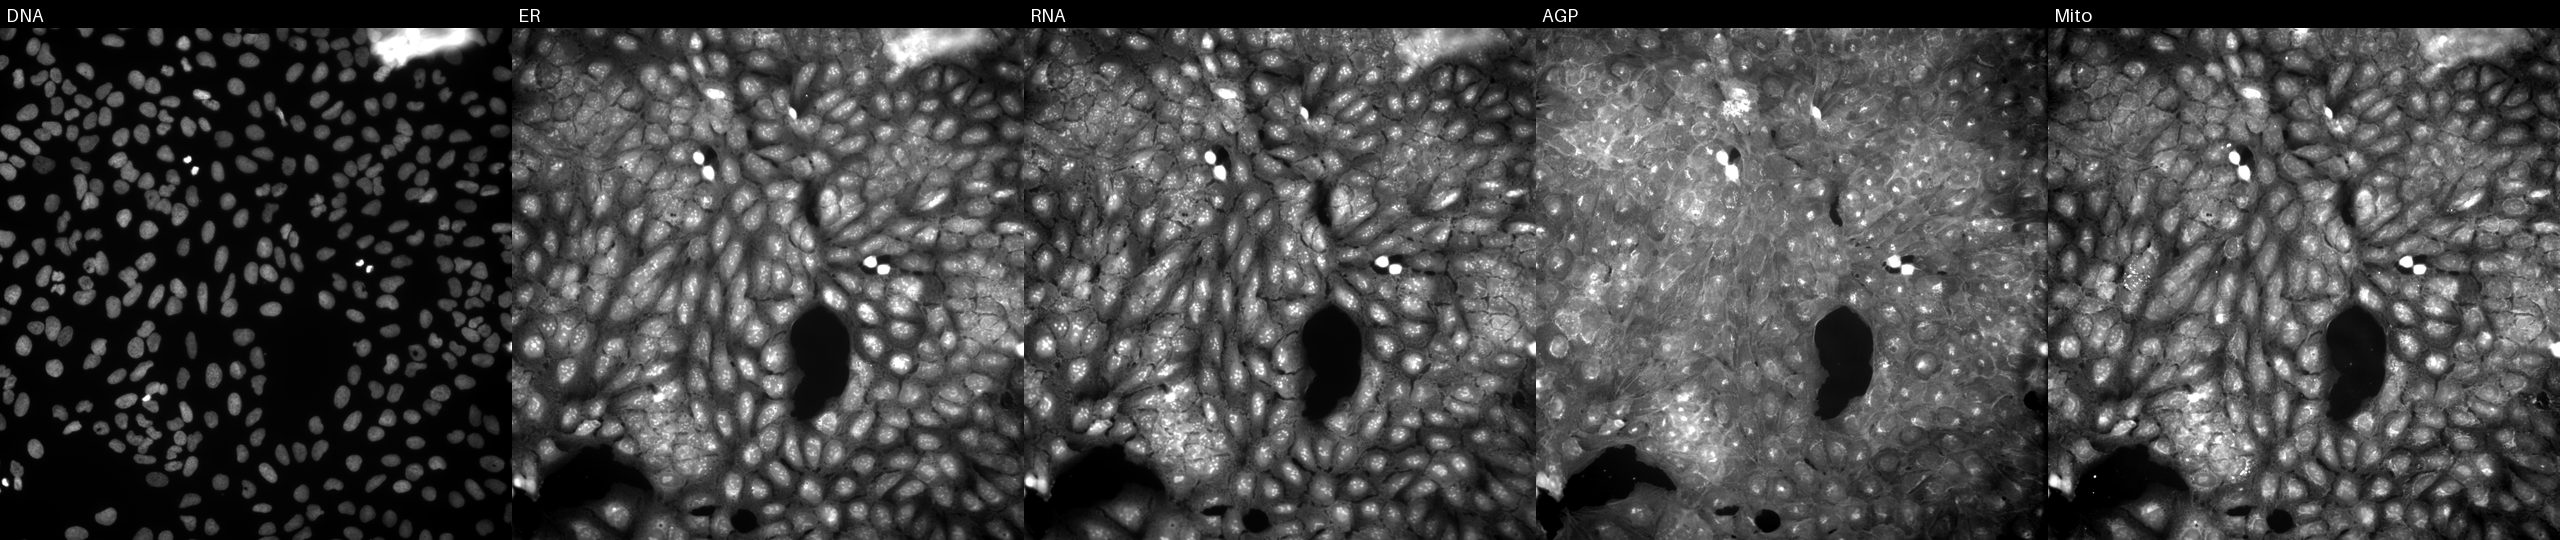
Five-channel Cell Painting image of U2OS cells perturbed with a small-molecule compound (InChIKey VKTZQGNPIUCLOL-UHFFFAOYSA-N). Channels (left→right): DNA, ER, RNA, AGP, and Mito. Source 9, plate GR00003381, well R30.